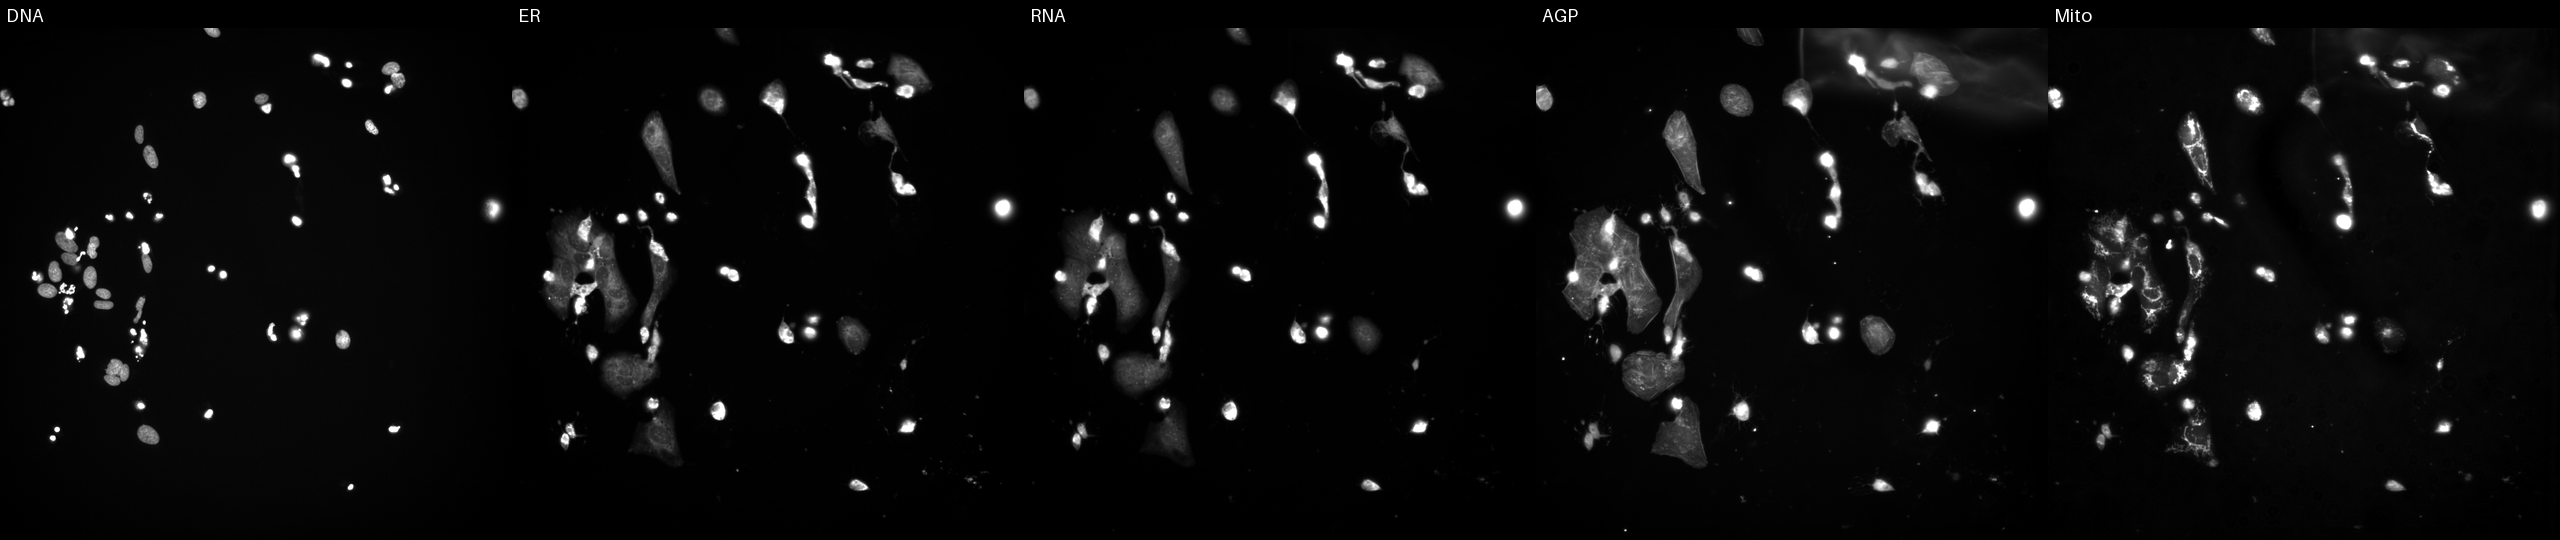
U2OS cells, Cell Painting assay, perturbed with a small-molecule compound (InChIKey RVAQIUULWULRNW-UHFFFAOYSA-N). From left to right: DNA (nuclei); ER (endoplasmic reticulum); RNA (nucleoli and cytoplasmic RNA); AGP (actin cytoskeleton, Golgi, and plasma membrane); Mito (mitochondria). Each panel is percentile-stretched 16-bit fluorescence. Source 3, plate JCPQC053, well L22.